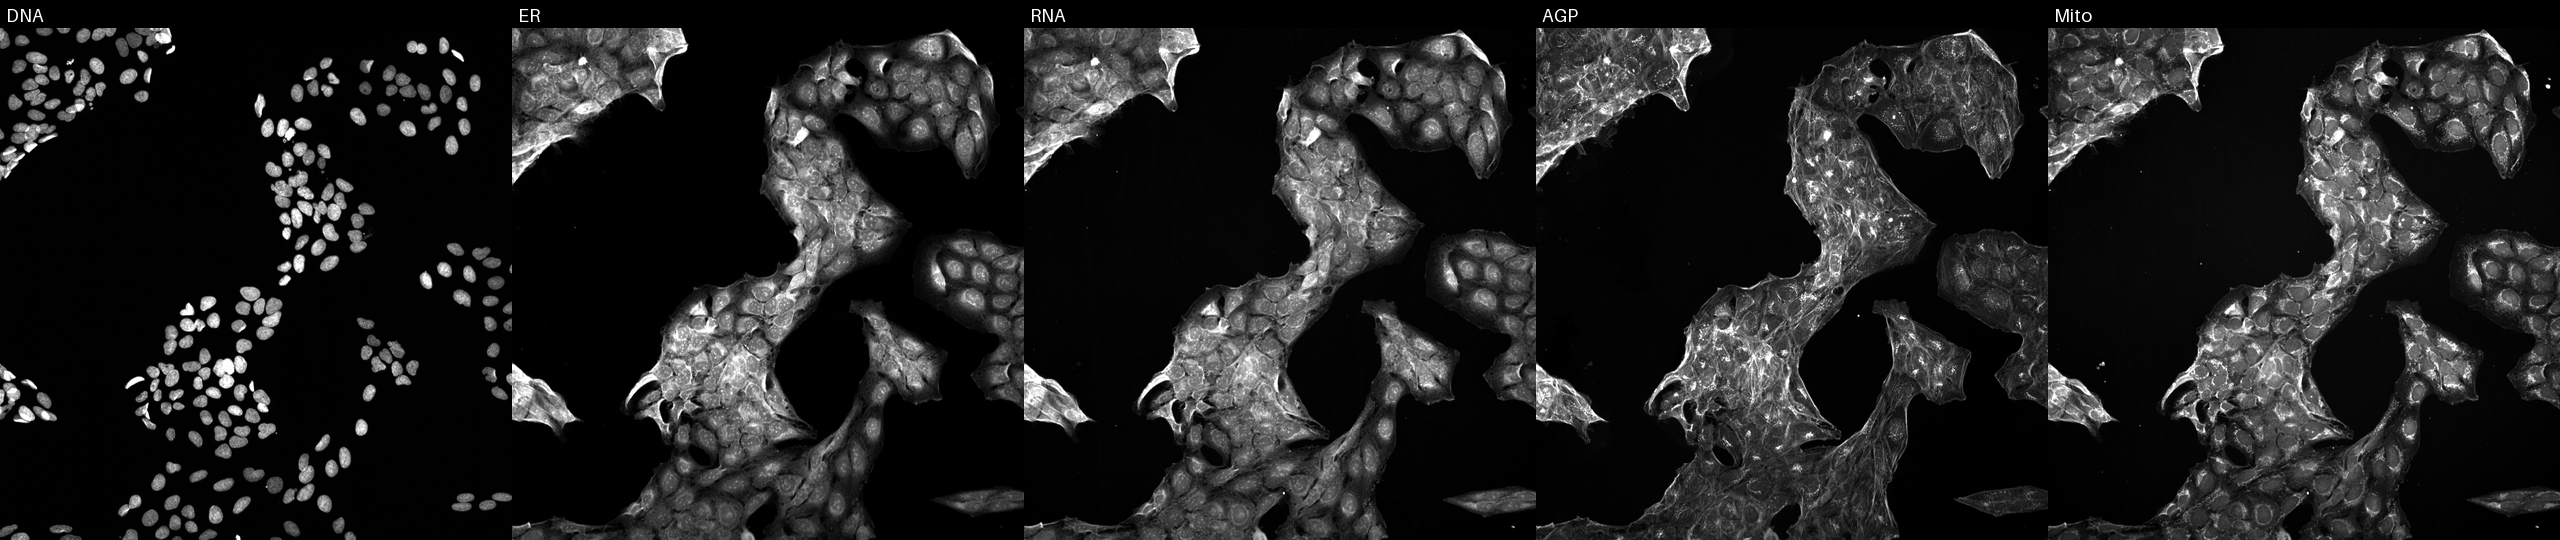
U2OS cells, Cell Painting assay, treated with LY2109761 (positive-control compound). The five panels, left to right, show DNA (nuclei); ER (endoplasmic reticulum); RNA (nucleoli and cytoplasmic RNA); AGP (actin cytoskeleton, Golgi, and plasma membrane); Mito (mitochondria). Each panel is percentile-stretched 16-bit fluorescence. Source 5, plate APTJUM105, well A24.